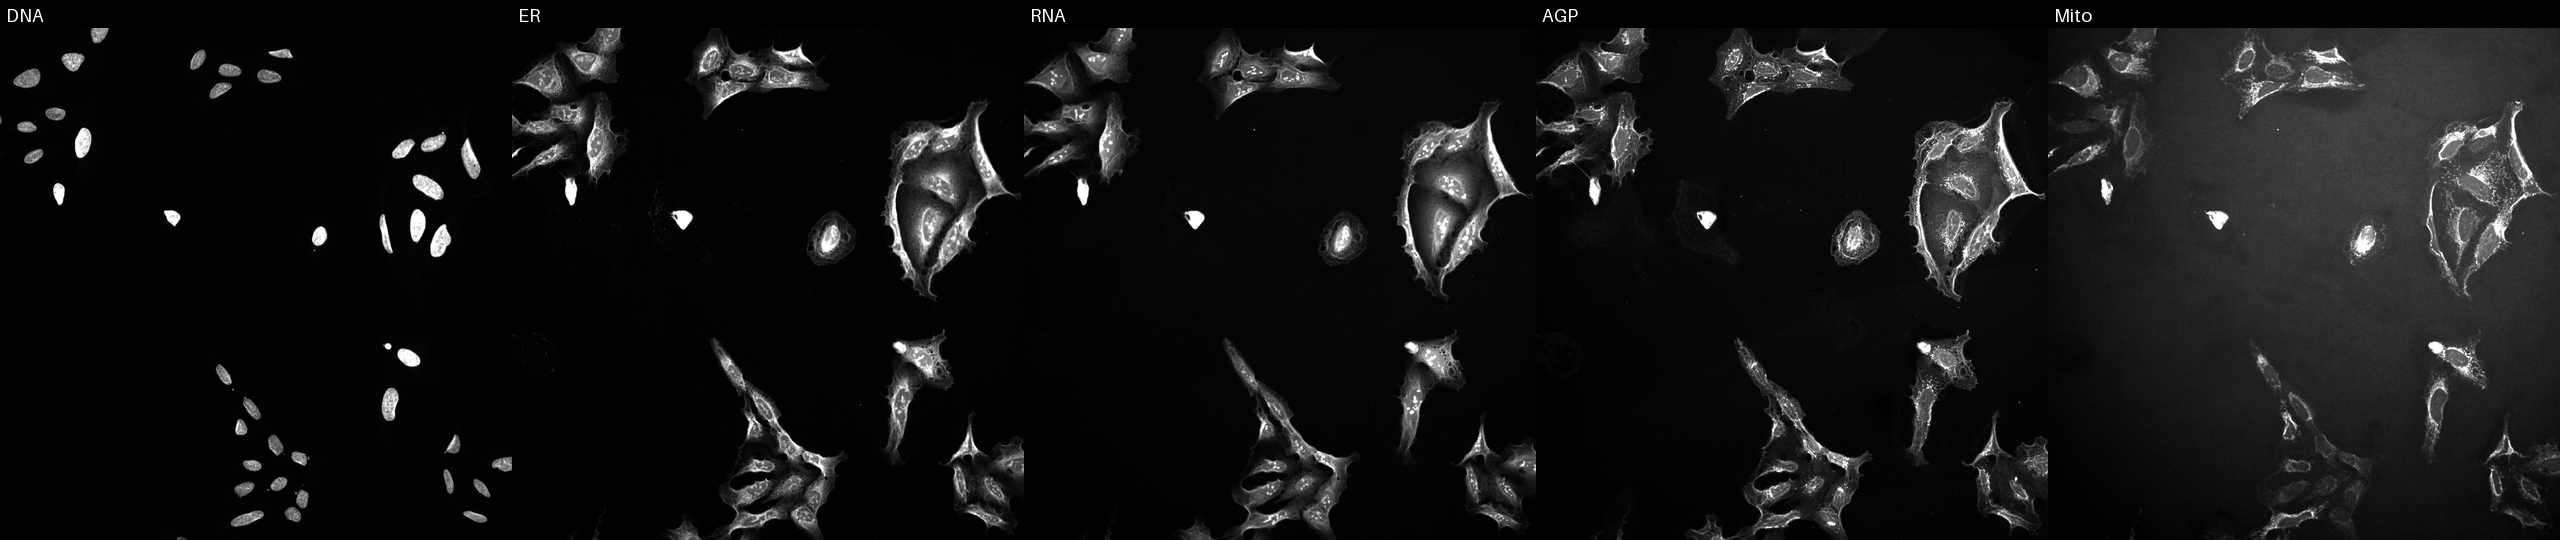
The five panels, left to right, show DNA, ER, RNA, AGP, and Mito. U2OS osteosarcoma cells perturbed with a small-molecule compound (InChIKey RQVGFDBMONQTBC-UHFFFAOYSA-N) (JUMP id JCP2022_080150). Cell Painting assay, JUMP-CP dataset.